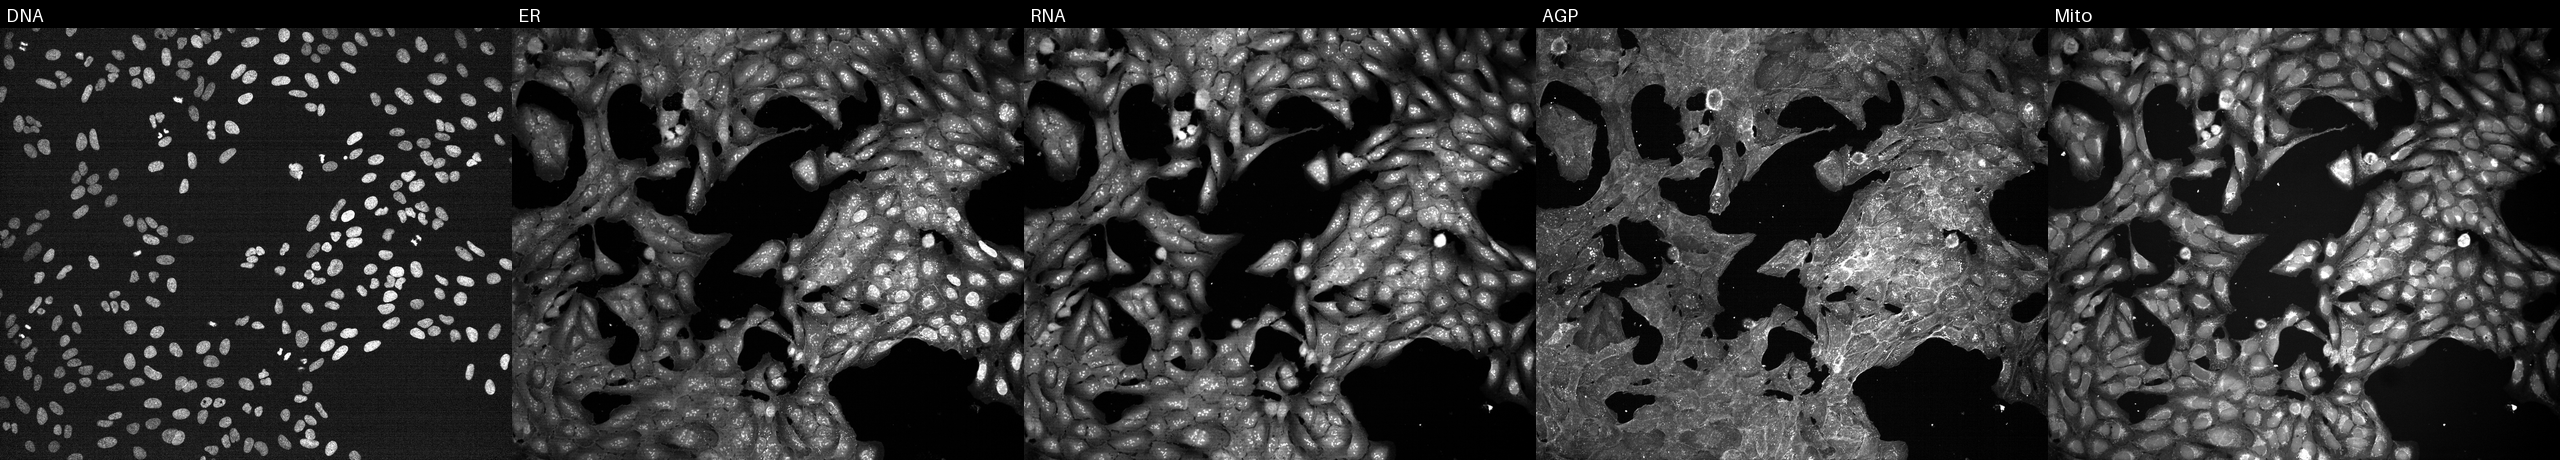
JUMP Cell Painting — TARGET2 plate. U2OS cells exposed to a small-molecule compound [SMILES: COc1ccc(S(=O)(=O)Nc2c(C)cc(C)cc2C)cc1]. Panels show, left to right, DNA (nuclei); ER (endoplasmic reticulum); RNA (nucleoli and cytoplasmic RNA); AGP (actin cytoskeleton, Golgi, and plasma membrane); Mito (mitochondria). Source 7, plate CP1-SC1-25, well I04.